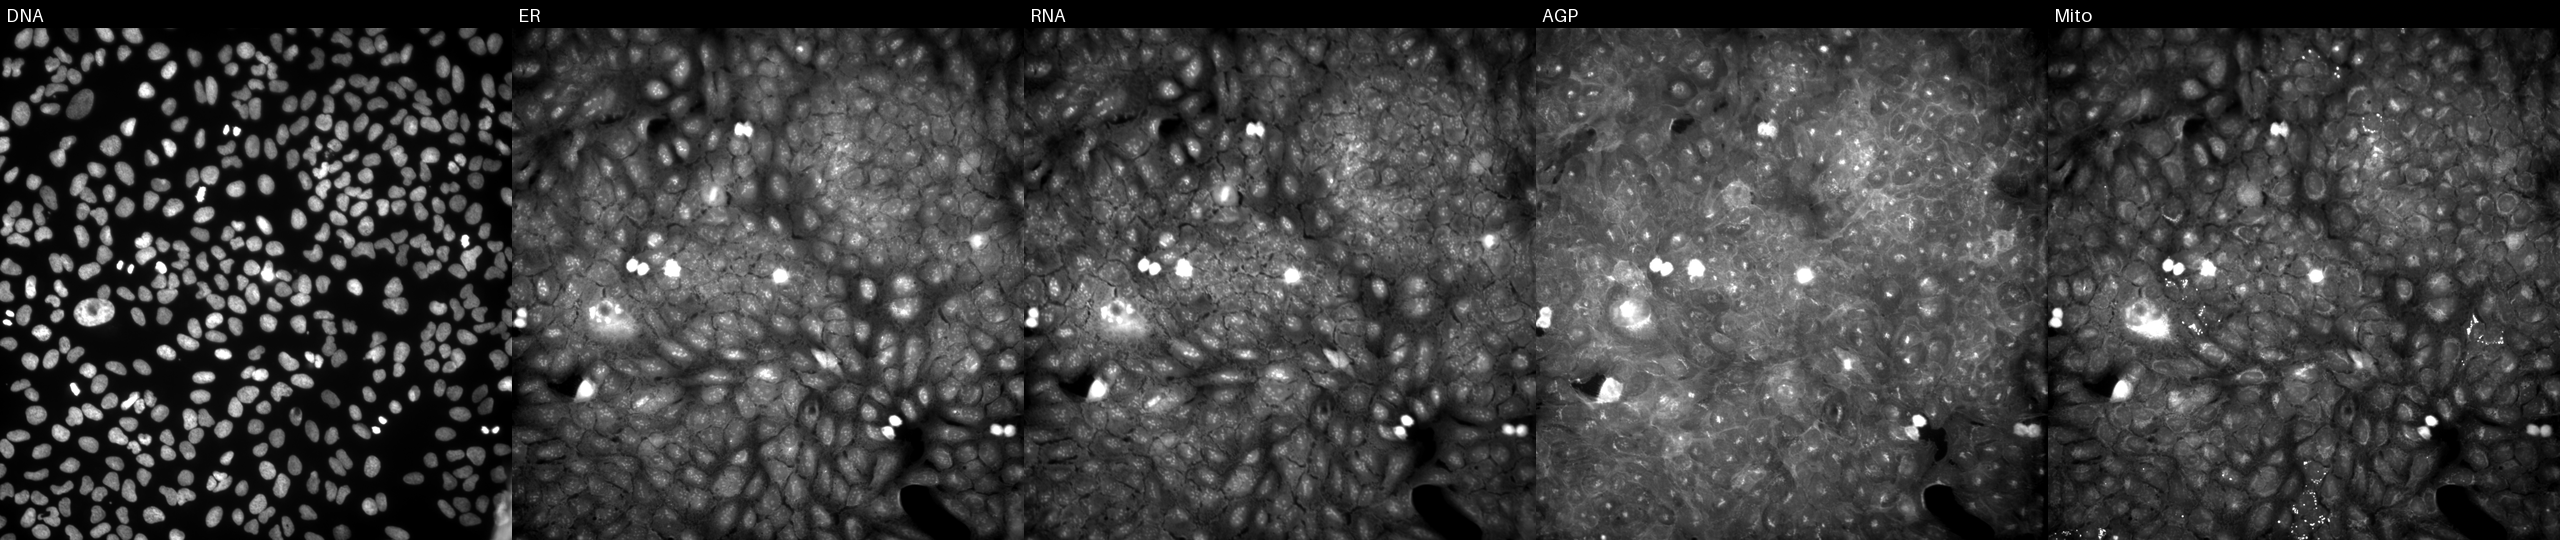
U2OS cells, Cell Painting assay, exposed to a small-molecule compound (InChIKey FGACEBVWLBEPJX-UHFFFAOYSA-N). The five panels, left to right, show DNA, ER, RNA, AGP, and Mito. Each panel is percentile-stretched 16-bit fluorescence. Source 9, plate GR00003381, well Y27.